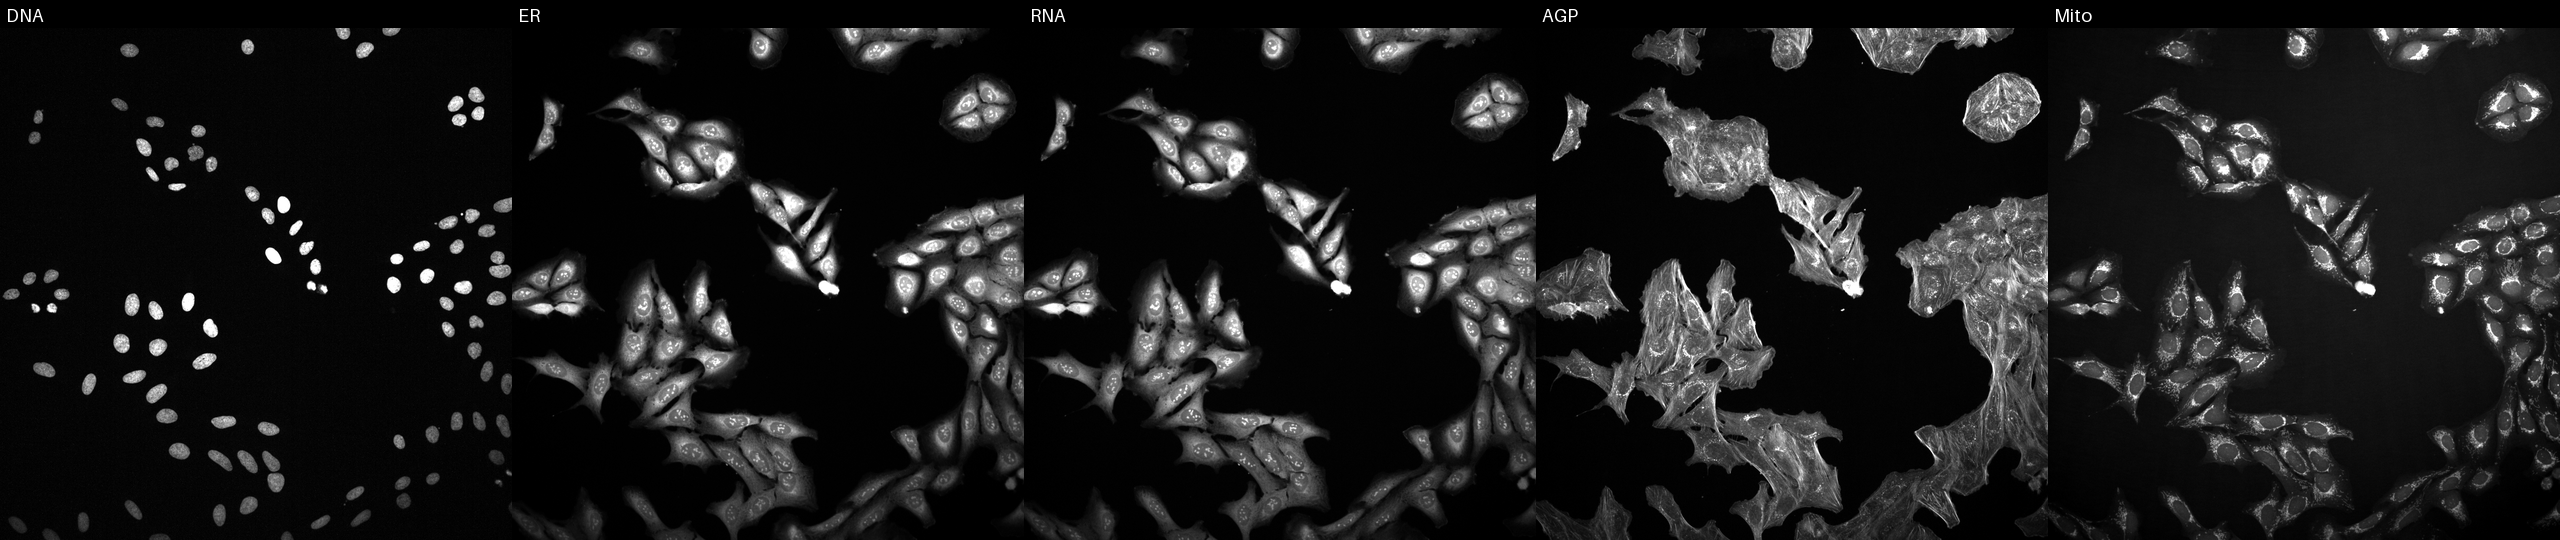
JUMP Cell Painting — TARGET2 plate. U2OS cells perturbed with a small-molecule compound (InChIKey FERIUCNNQQJTOY-UHFFFAOYSA-N). Channels (left→right): Hoechst 33342, concanavalin A, SYTO 14, phalloidin and WGA, MitoTracker.